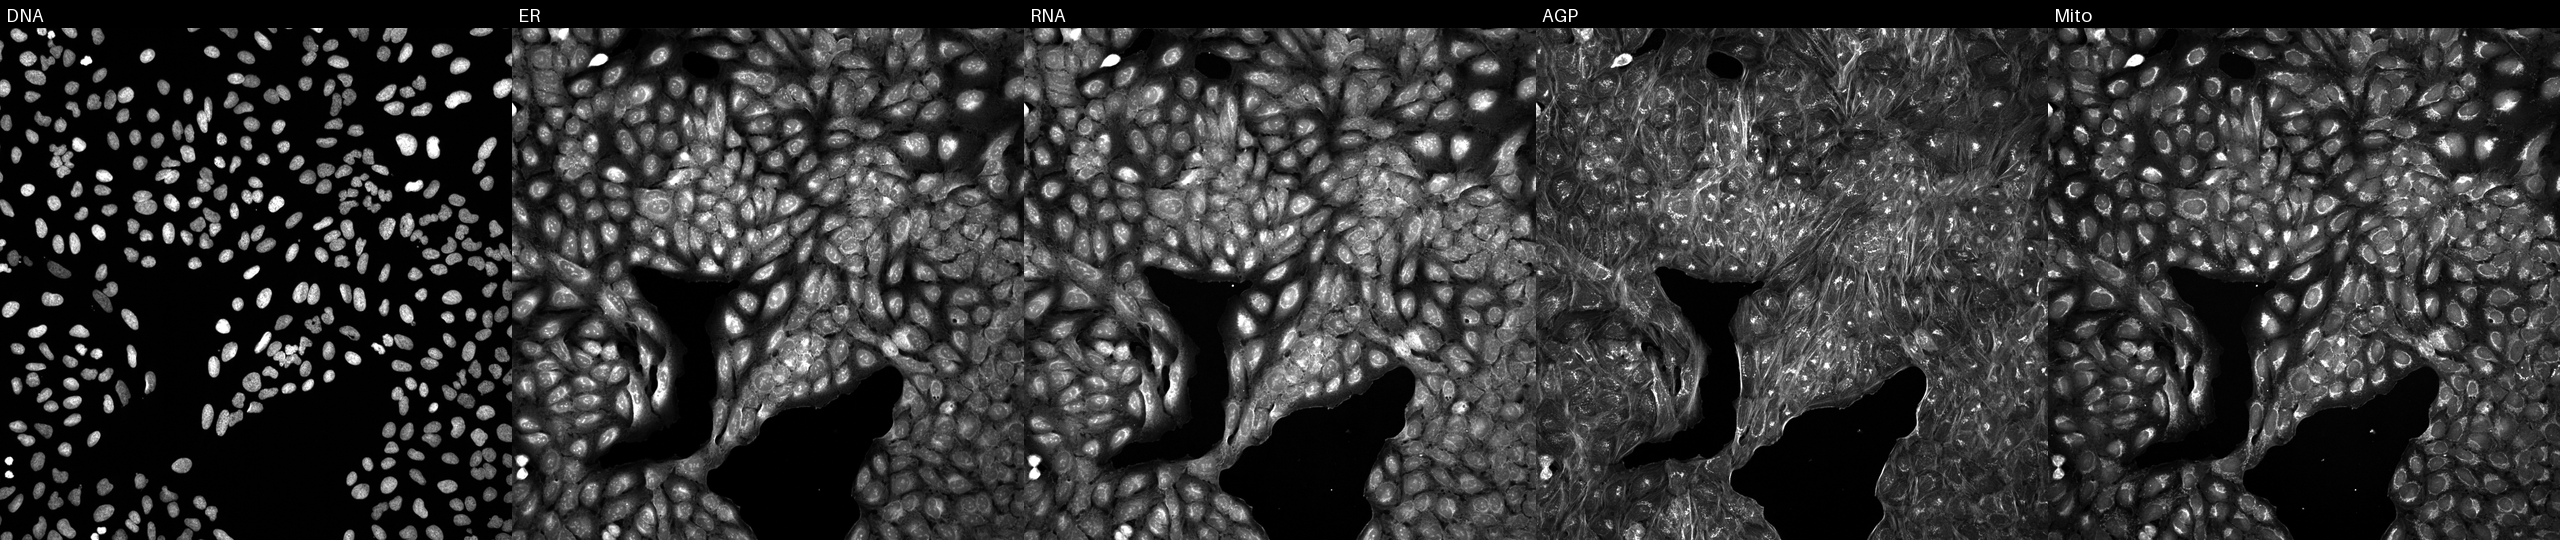
High-content fluorescence microscopy (Cell Painting). Cell line: U2OS. Perturbation: treated with DMSO vehicle only (negative control). The five panels, left to right, show DNA (nuclei); ER (endoplasmic reticulum); RNA (nucleoli and cytoplasmic RNA); AGP (actin cytoskeleton, Golgi, and plasma membrane); Mito (mitochondria). Source 5, plate APTJUM106, well E23.